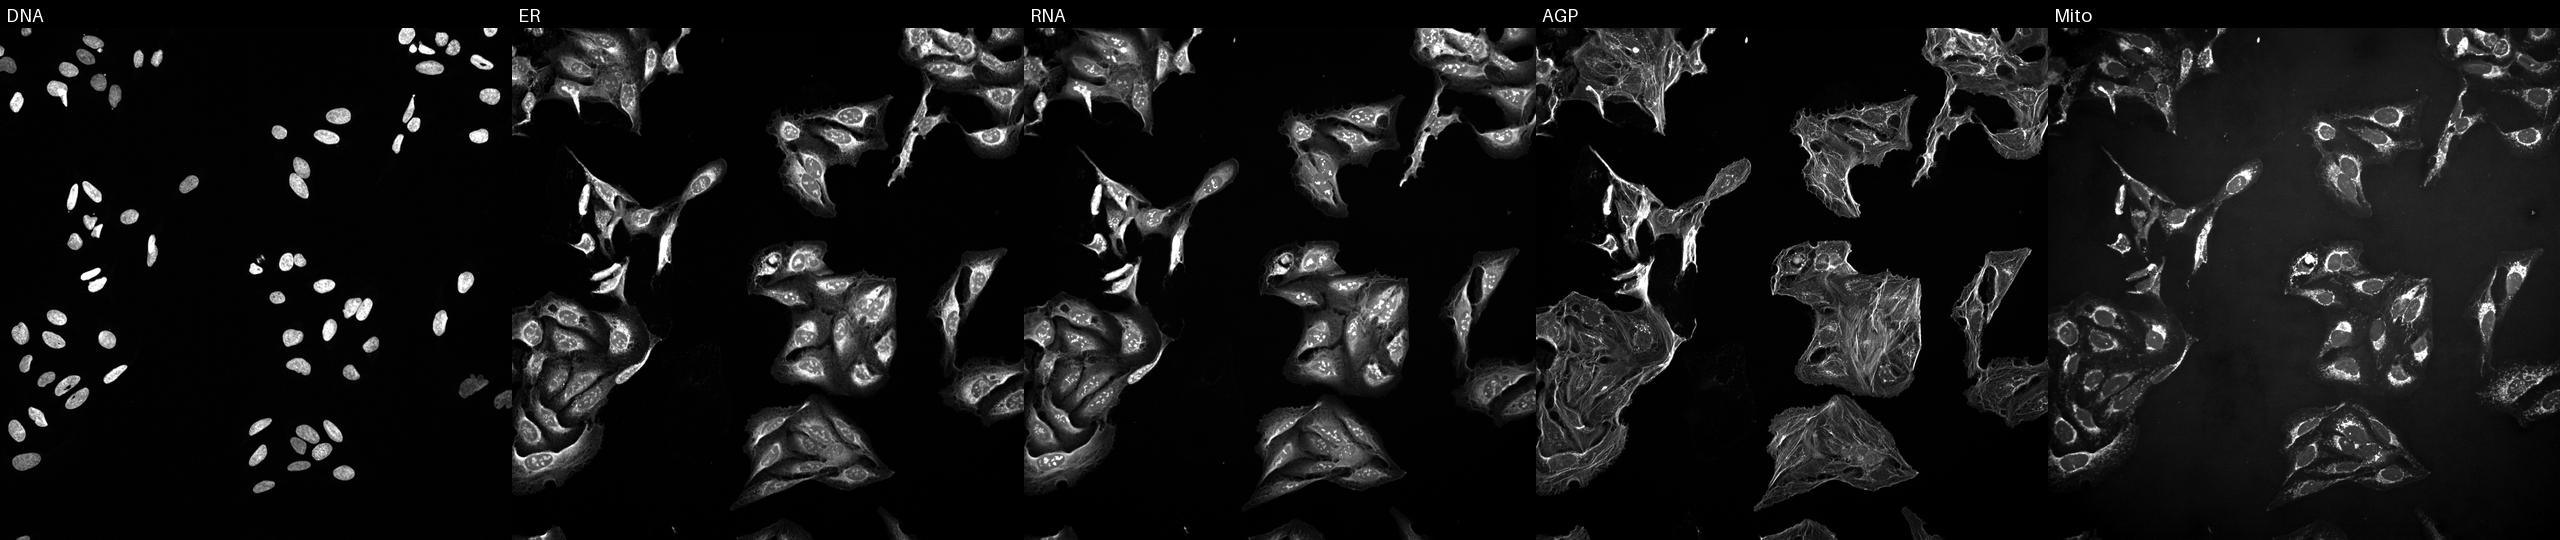
JUMP Cell Painting — TARGET2 plate. U2OS cells treated with a small-molecule compound (InChIKey PMXCMJLOPOFPBT-UHFFFAOYSA-N) [SMILES: CC(C)C(CO)N=c1[nH]c(=Nc2cccc(Cl)c2)c2ncn(C(C)C)c2[nH]1] (JUMP id JCP2022_069668). Panels show, left to right, Hoechst 33342, concanavalin A, SYTO 14, phalloidin and WGA, MitoTracker.